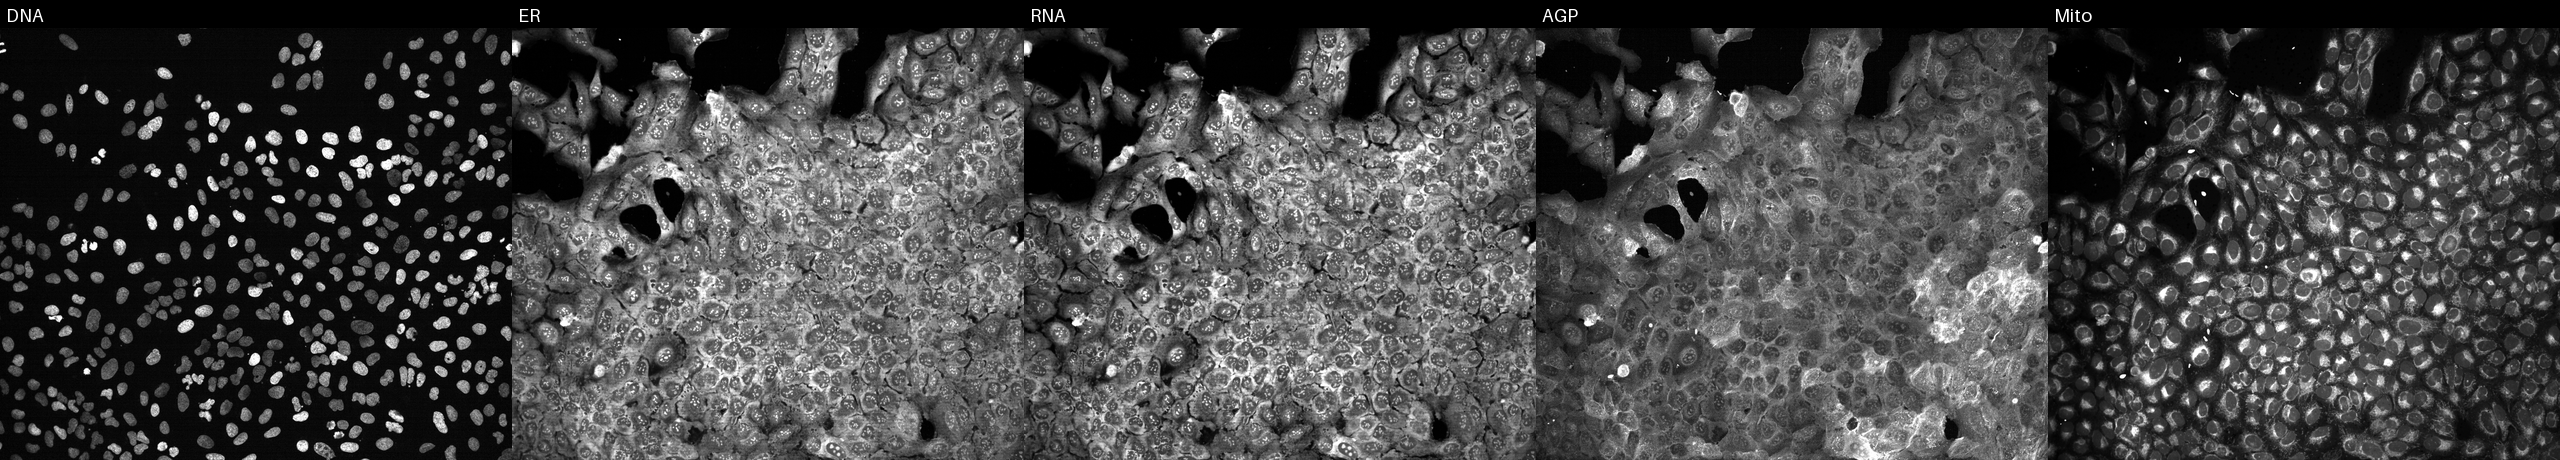
Five-channel Cell Painting image of U2OS cells with DAO knocked out by CRISPR (JUMP id JCP2022_801673). Panels show, left to right, Hoechst 33342, concanavalin A, SYTO 14, phalloidin and WGA, MitoTracker. Source 13, plate CP-CC9-R2-01, well G18.